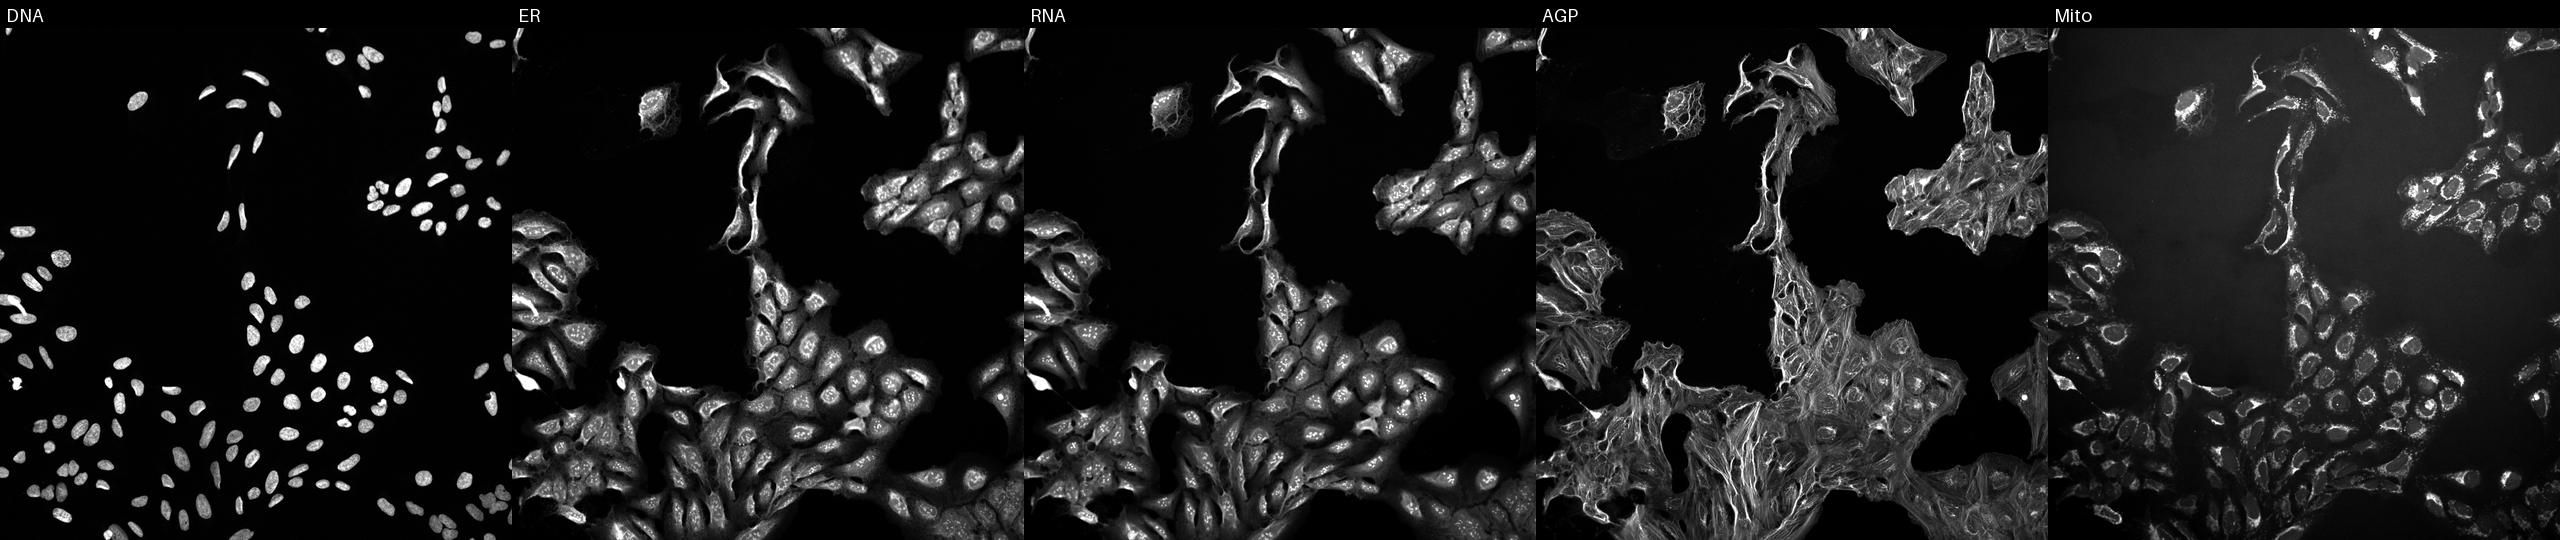
Panels show, left to right, DNA, ER, RNA, AGP, and Mito. U2OS osteosarcoma cells exposed to a small-molecule compound (InChIKey QIHBWVVVRYYYRO-UHFFFAOYSA-N) [SMILES: CC(NC(=O)CCc1nc(=O)c2ccccc2[nH]1)c1ccccc1]. Cell Painting assay, JUMP-CP dataset.